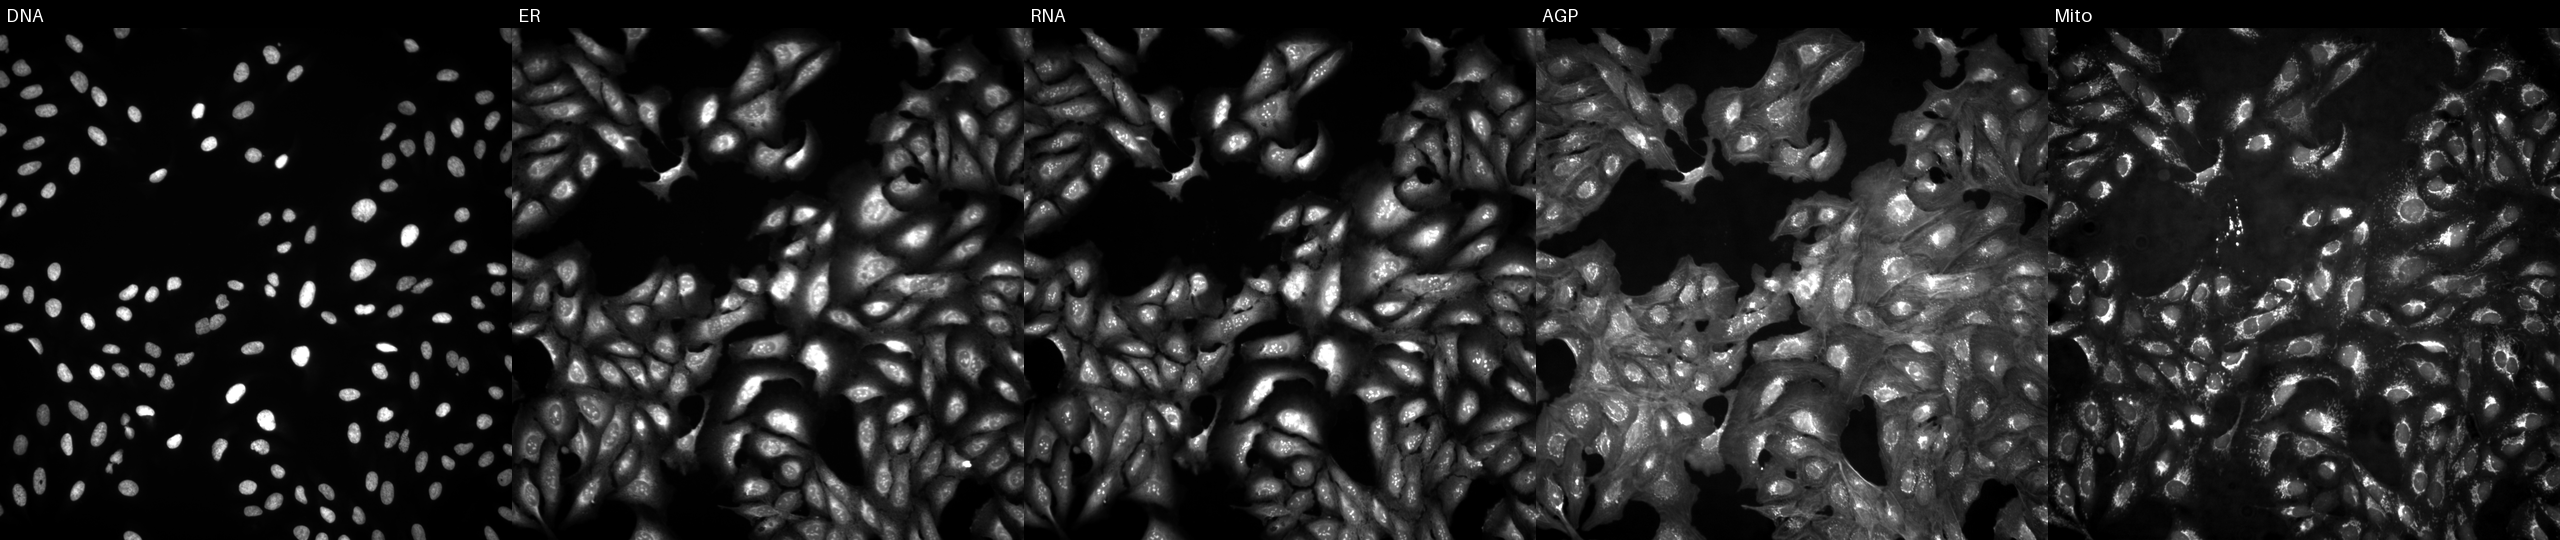
Five-channel Cell Painting image of U2OS cells in an empty control well (no perturbation). Channels (left→right): Hoechst 33342, concanavalin A, SYTO 14, phalloidin and WGA, MitoTracker. Source 4, plate BR00124793, well B13.